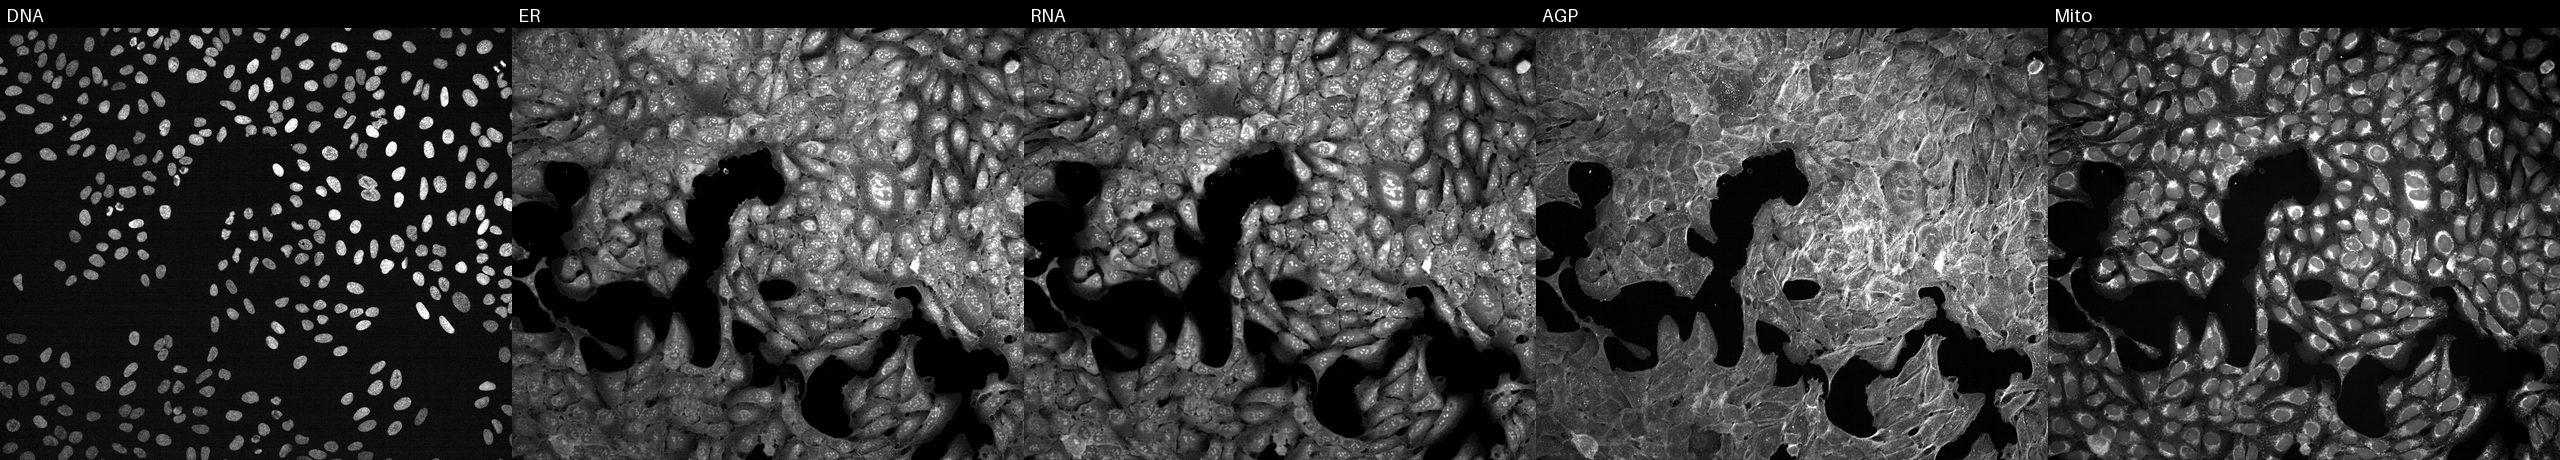
Five-channel Cell Painting image of U2OS cells exposed to a small-molecule compound (InChIKey LEVWYRKDKASIDU-UHFFFAOYSA-N). From left to right: Hoechst 33342, concanavalin A, SYTO 14, phalloidin and WGA, MitoTracker. Source 7, plate CP3-SC1-25, well A18.